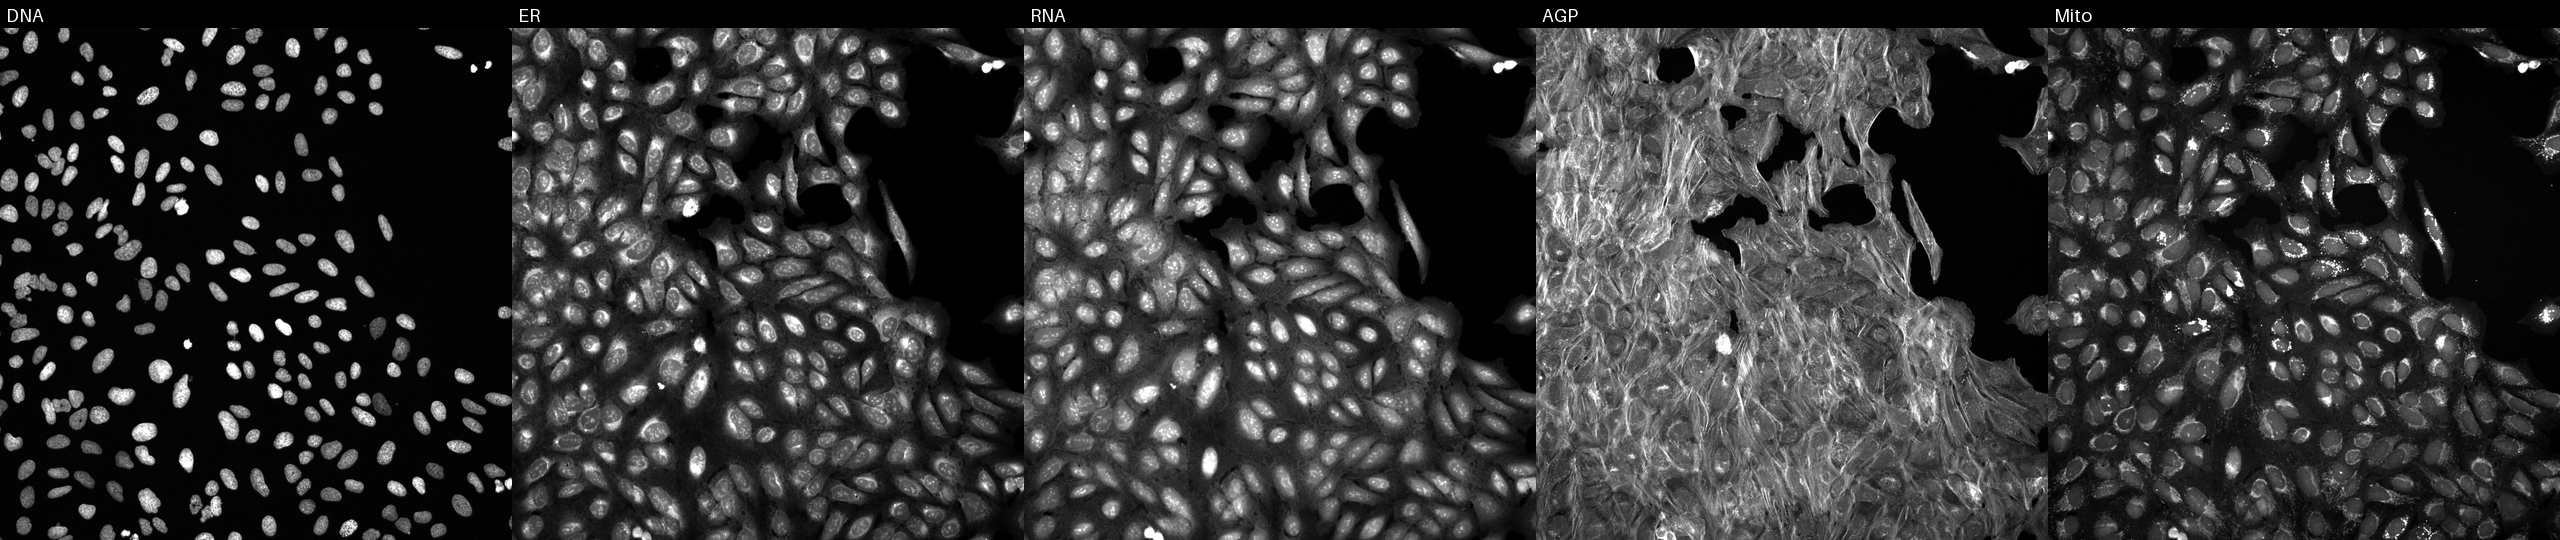
U2OS cells, Cell Painting assay, treated with DMSO vehicle only (negative control) (JUMP id JCP2022_033924). Panels show, left to right, DNA (nuclei); ER (endoplasmic reticulum); RNA (nucleoli and cytoplasmic RNA); AGP (actin cytoskeleton, Golgi, and plasma membrane); Mito (mitochondria). Each panel is percentile-stretched 16-bit fluorescence.